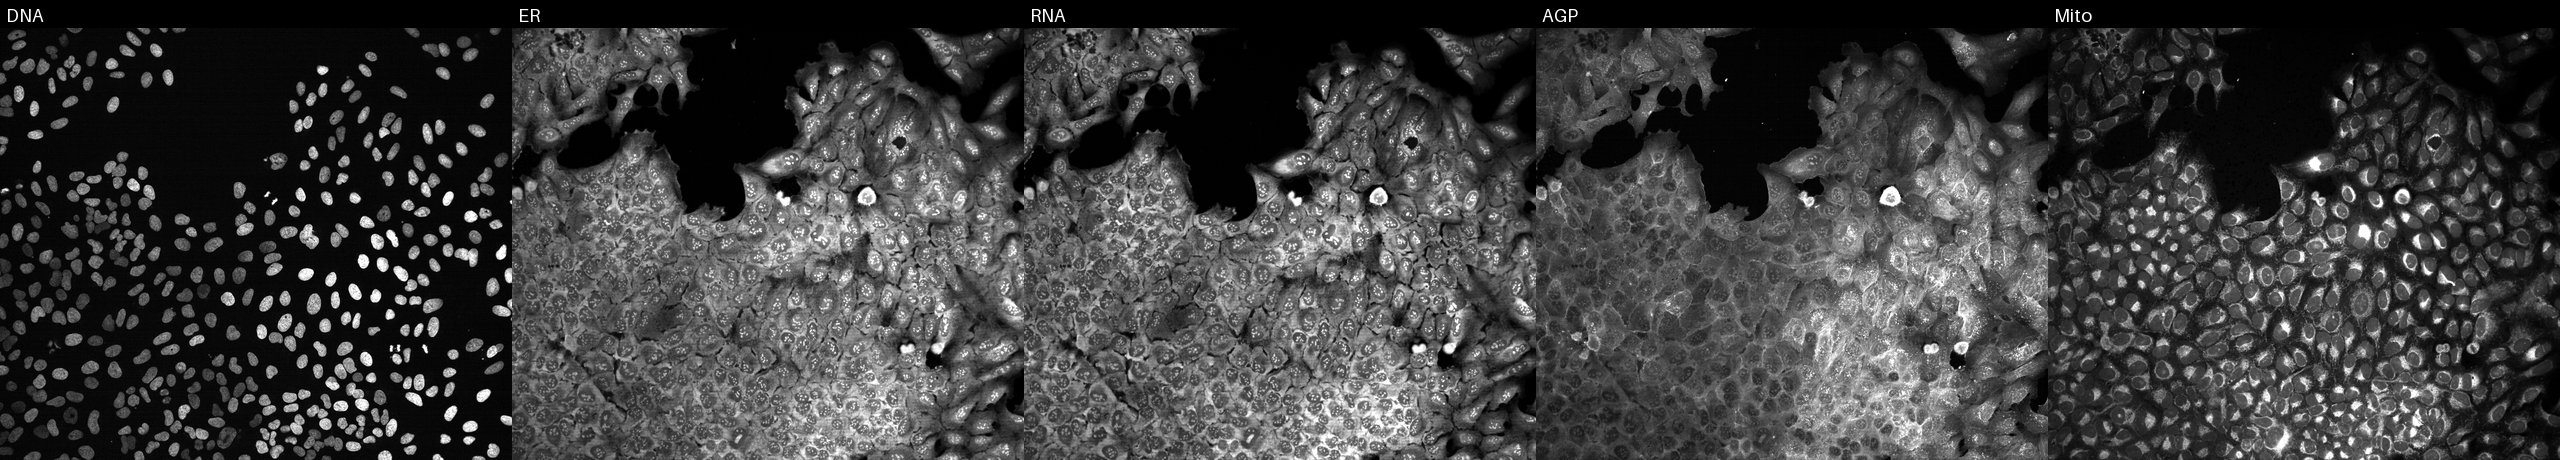
High-content fluorescence microscopy (Cell Painting). Cell line: U2OS. Perturbation: with no CRISPR guide (negative control) (JUMP id JCP2022_800001). From left to right: Hoechst 33342, concanavalin A, SYTO 14, phalloidin and WGA, MitoTracker.